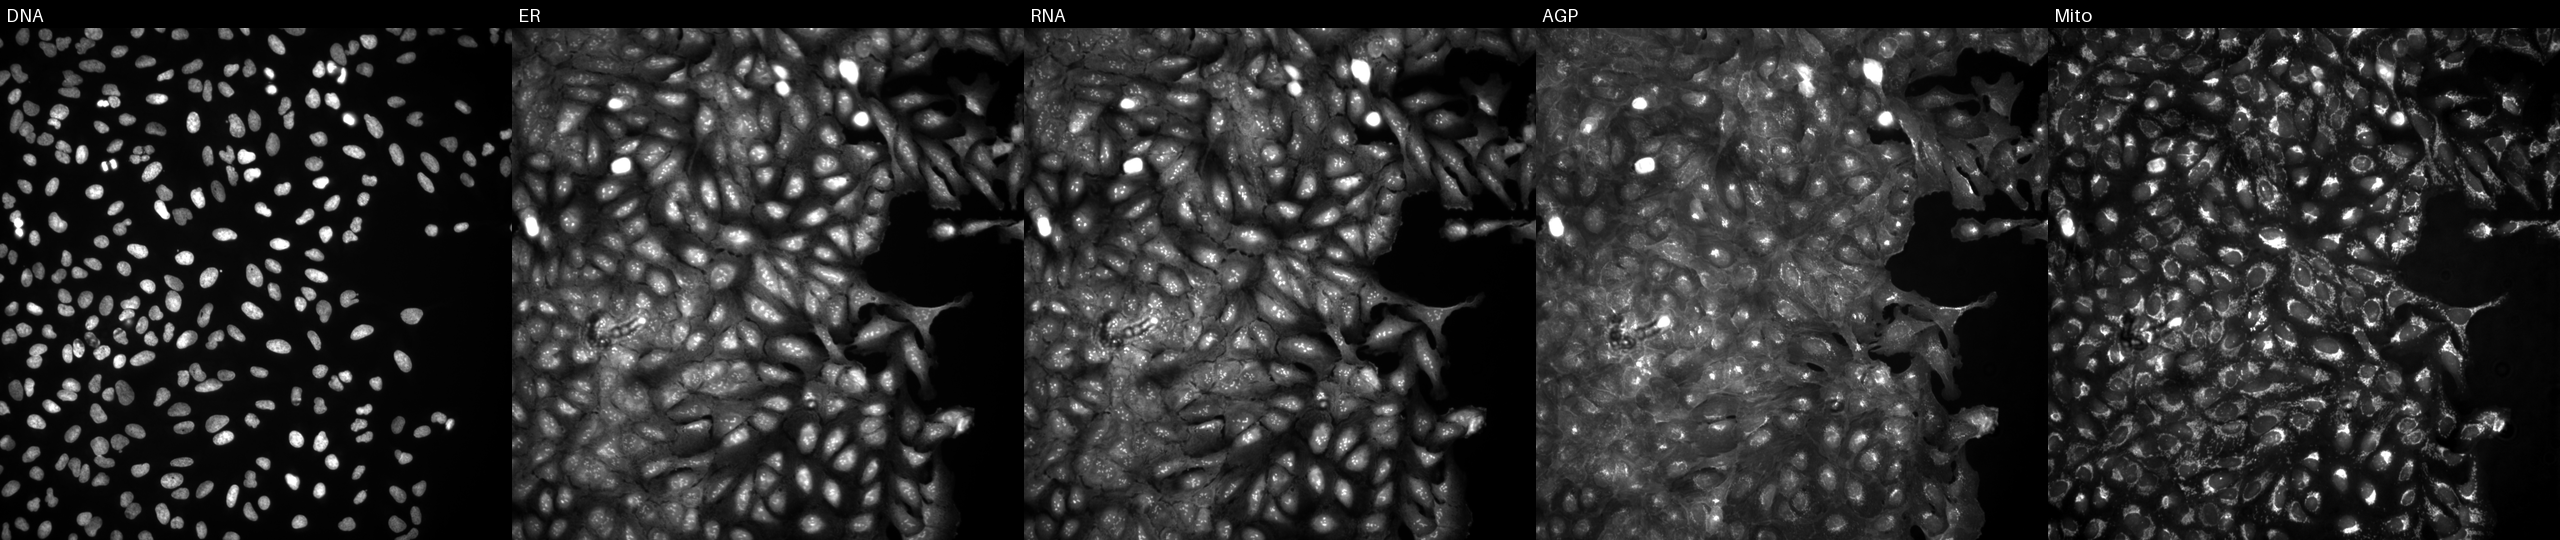
High-content fluorescence microscopy (Cell Painting). Cell line: U2OS. Perturbation: in an empty control well (no perturbation) (JUMP id JCP2022_999999). Channels (left→right): Hoechst 33342, concanavalin A, SYTO 14, phalloidin and WGA, MitoTracker.